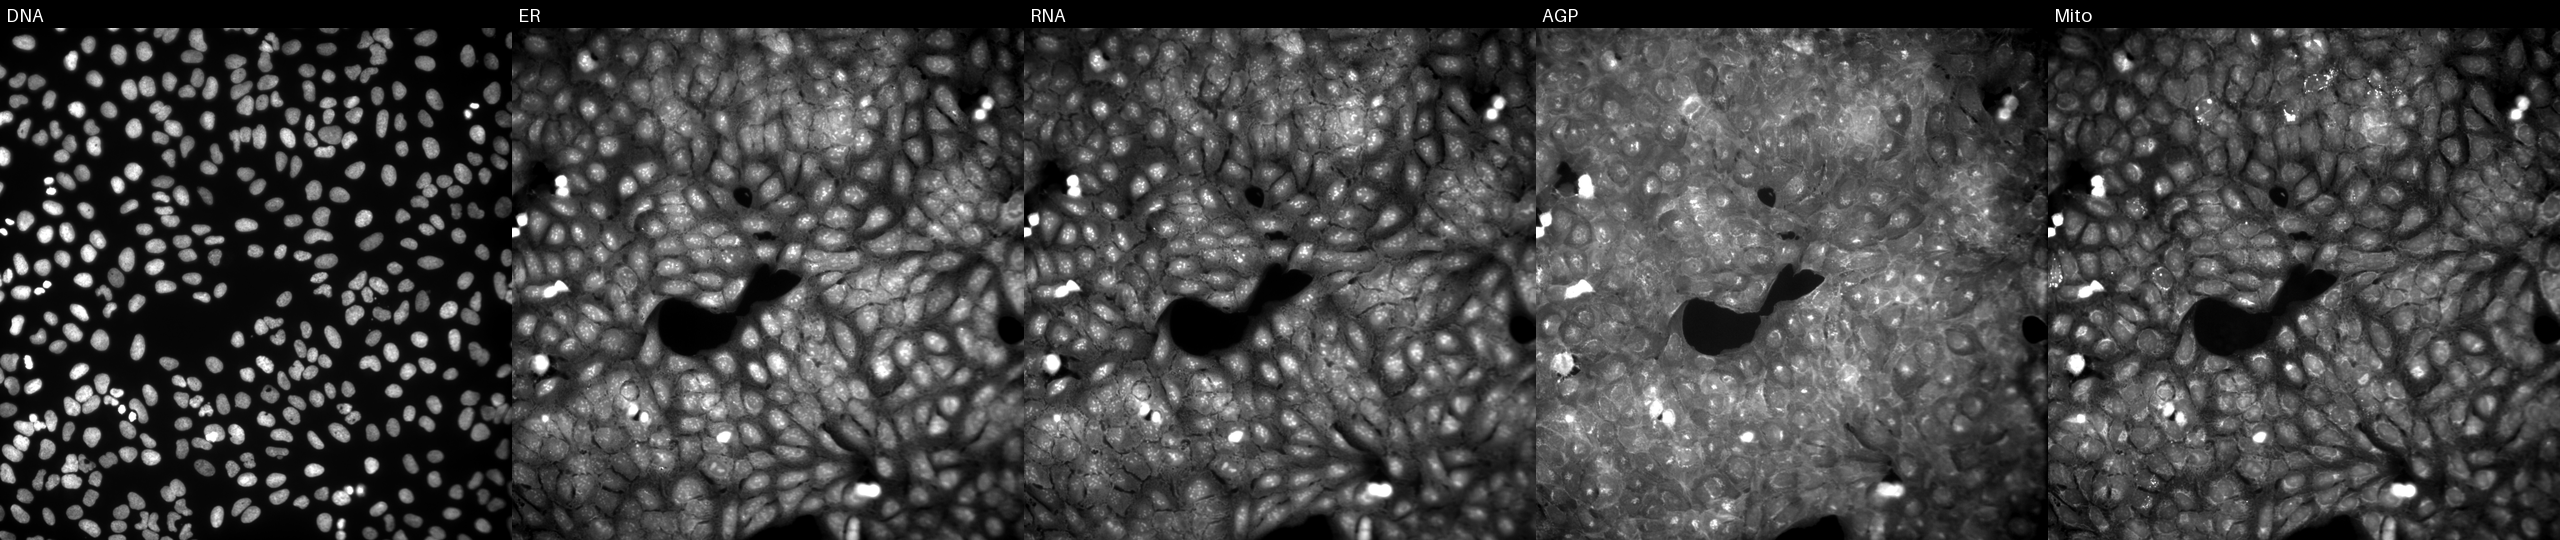
This image strip shows the five Cell Painting channels for a single field of U2OS cells treated with a small-molecule compound (InChIKey YOUHZDROLFDFCC-UHFFFAOYSA-N). From left to right: DNA, ER, RNA, AGP, and Mito.